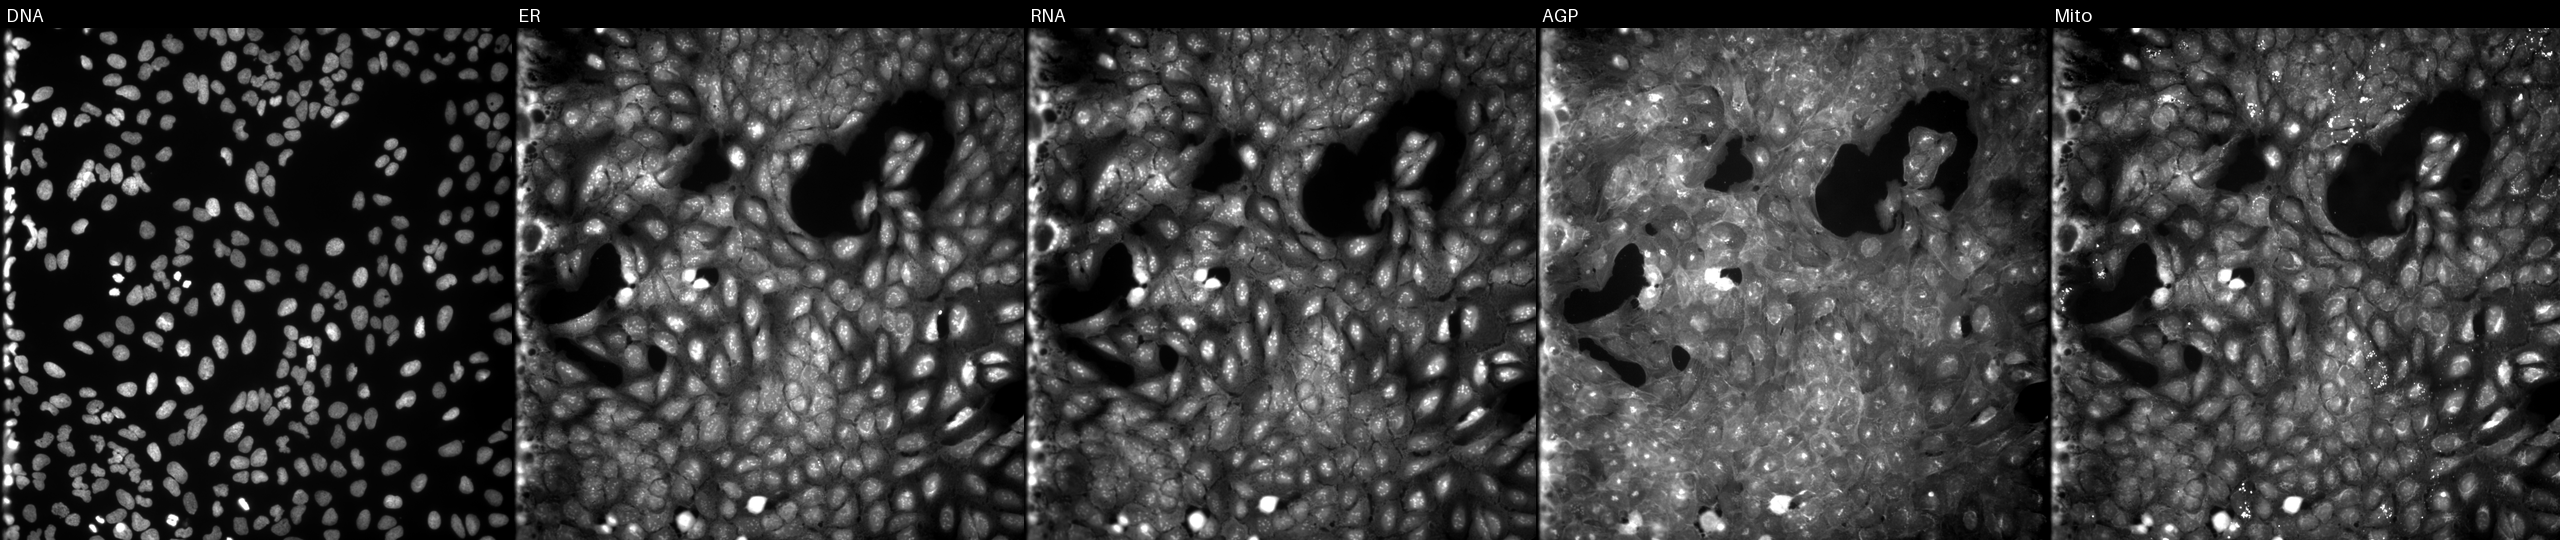
High-content fluorescence microscopy (Cell Painting). Cell line: U2OS. Perturbation: treated with a small-molecule compound [SMILES: COC(=O)N(C)CCCC1(C)C(=O)N(C)c2ccc(O)cc21]. From left to right: DNA, ER, RNA, AGP, and Mito.